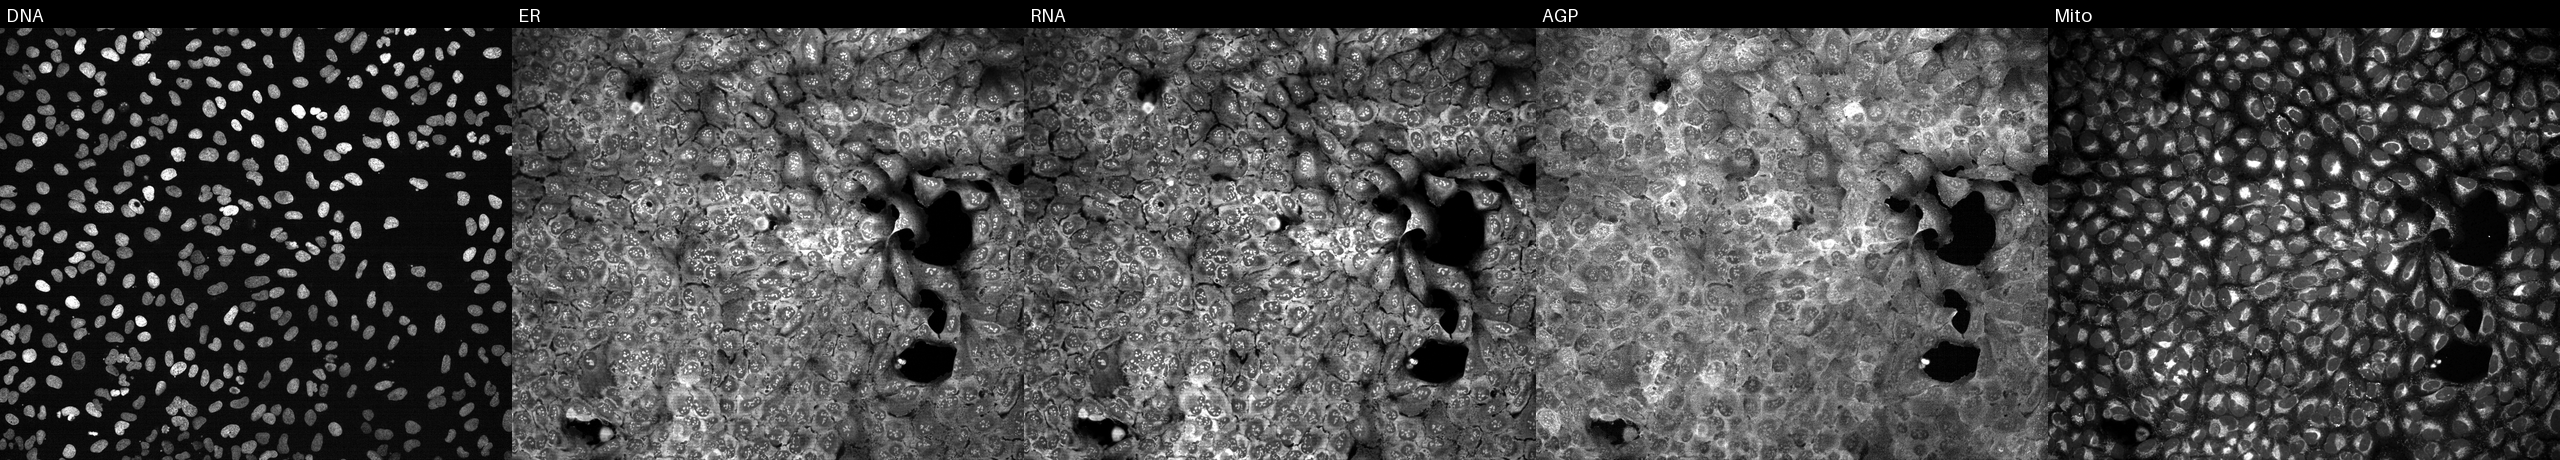
This image strip shows the five Cell Painting channels for a single field of U2OS cells following CRISPR knockout of HSD17B13. From left to right: DNA (nuclei); ER (endoplasmic reticulum); RNA (nucleoli and cytoplasmic RNA); AGP (actin cytoskeleton, Golgi, and plasma membrane); Mito (mitochondria). Source 13, plate CP-CC9-R3-02, well N08.